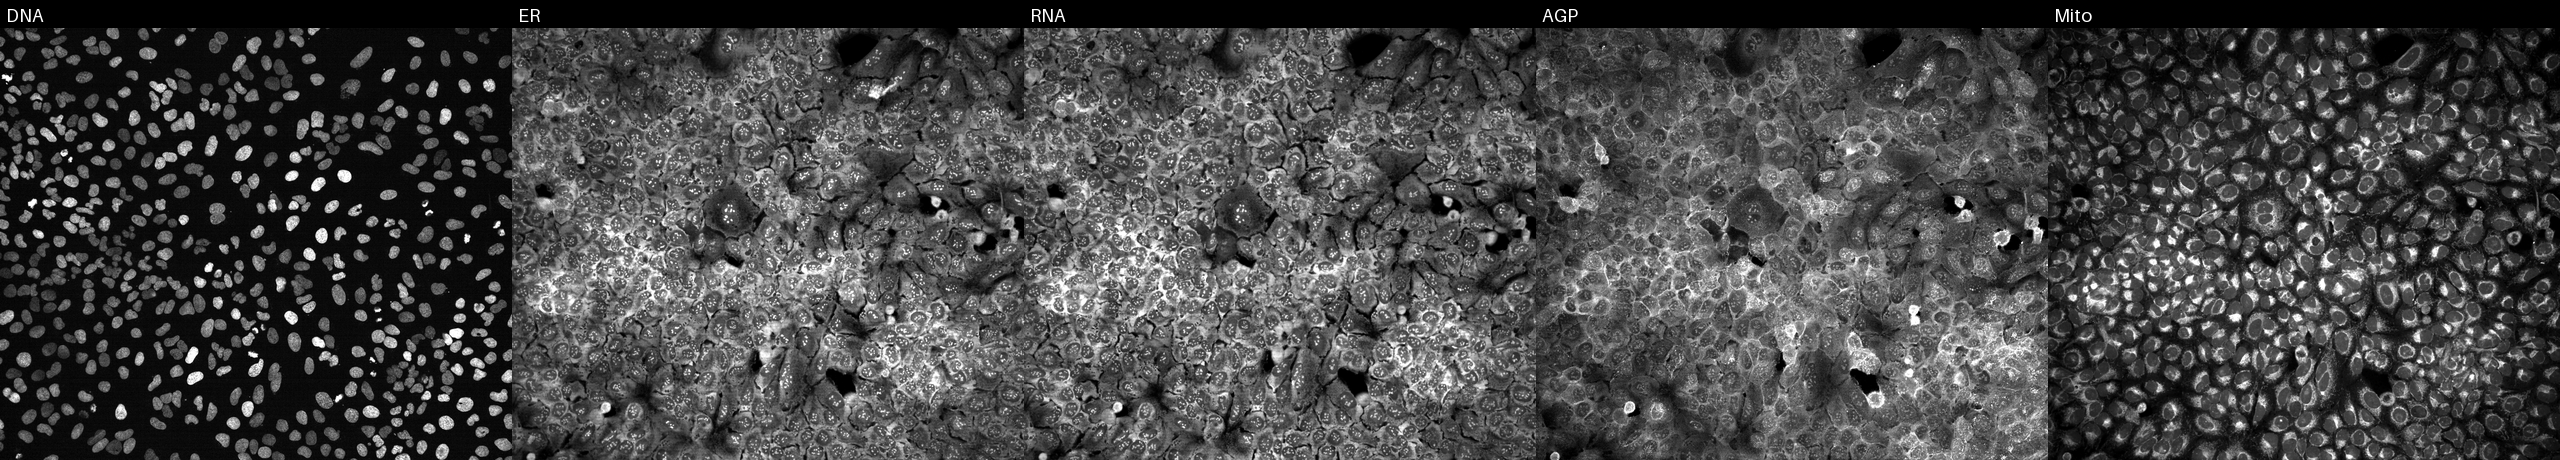
U2OS cells, Cell Painting assay, following CRISPR knockout of PON3 (JUMP id JCP2022_805368). Panels show, left to right, DNA, ER, RNA, AGP, and Mito. Each panel is percentile-stretched 16-bit fluorescence.